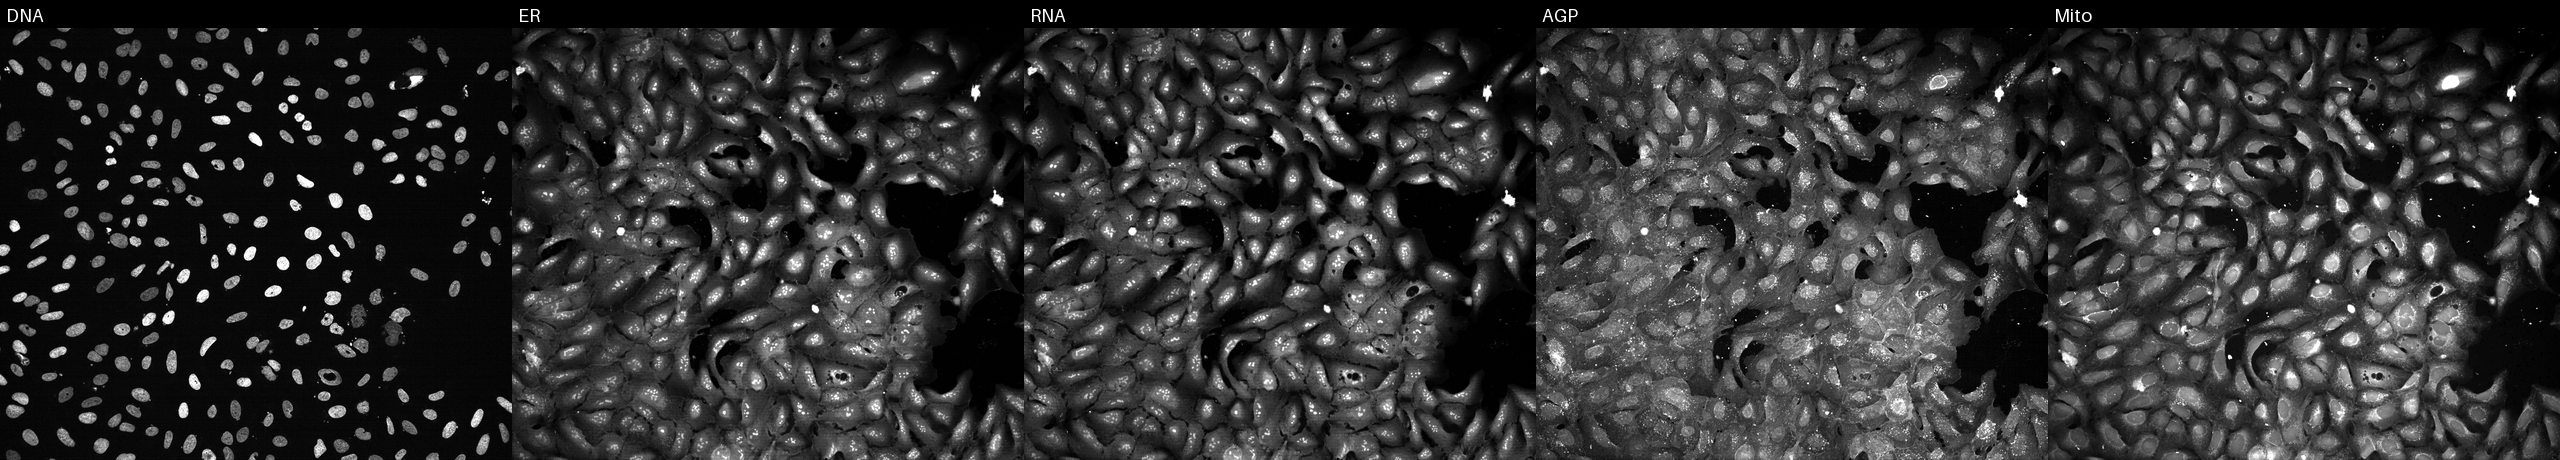
The five panels, left to right, show DNA, ER, RNA, AGP, and Mito. U2OS osteosarcoma cells with POFUT1 knocked out by CRISPR. Cell Painting assay, JUMP-CP dataset. Source 13, plate CP-CC9-R1-01, well E04.